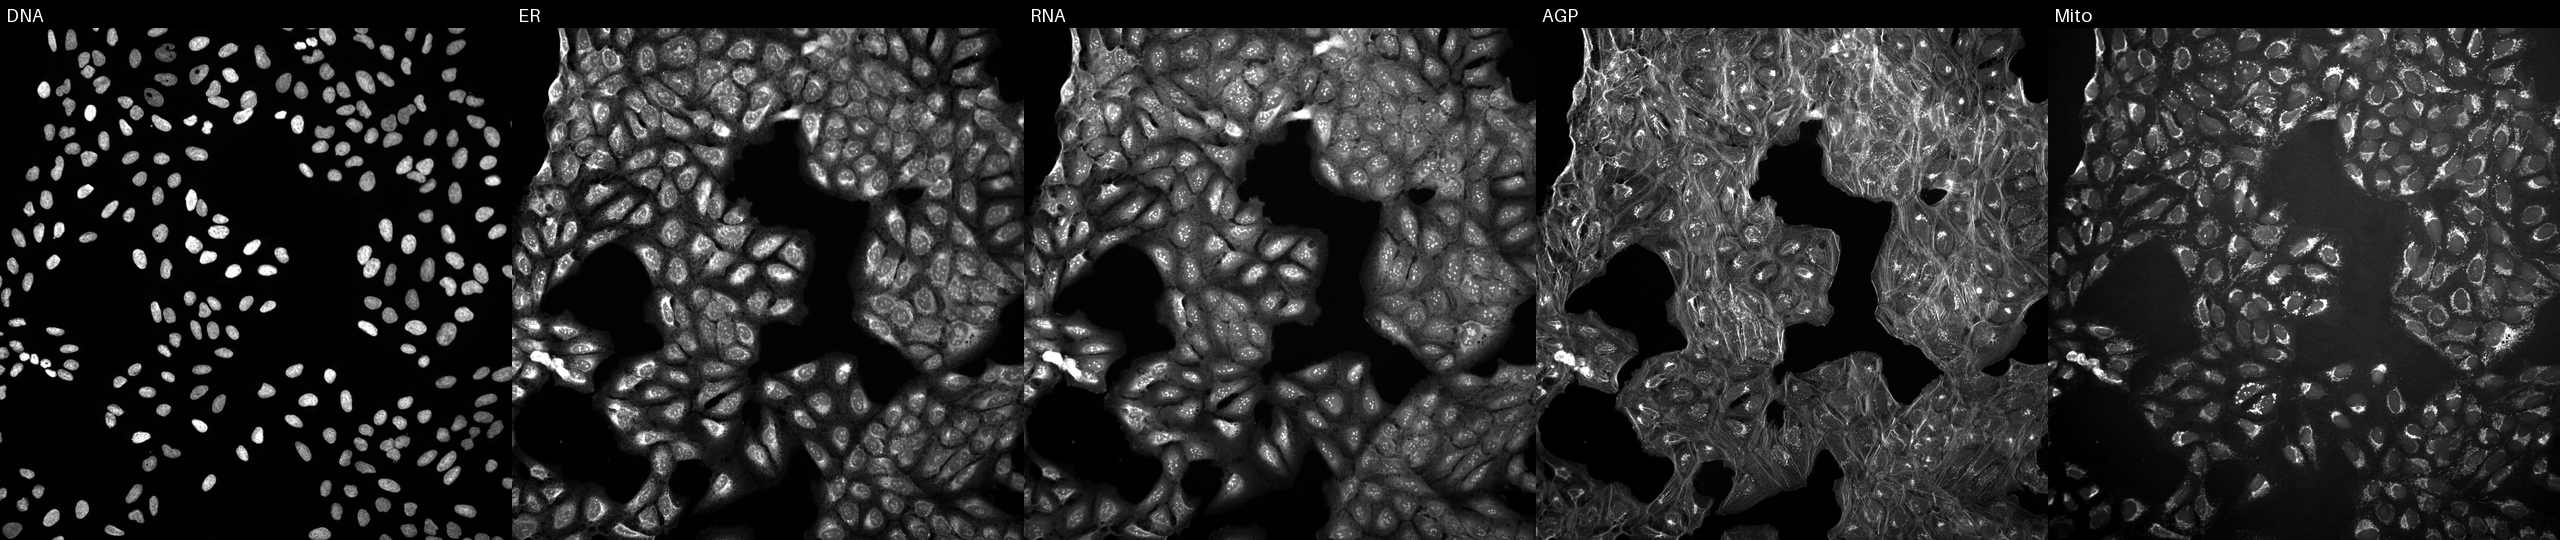
JUMP Cell Painting — COMPOUND plate. U2OS cells untreated (empty-well control) (JUMP id JCP2022_999999). Channels (left→right): DNA (nuclei); ER (endoplasmic reticulum); RNA (nucleoli and cytoplasmic RNA); AGP (actin cytoskeleton, Golgi, and plasma membrane); Mito (mitochondria). Source 10, plate Dest210531-152324, well G13.